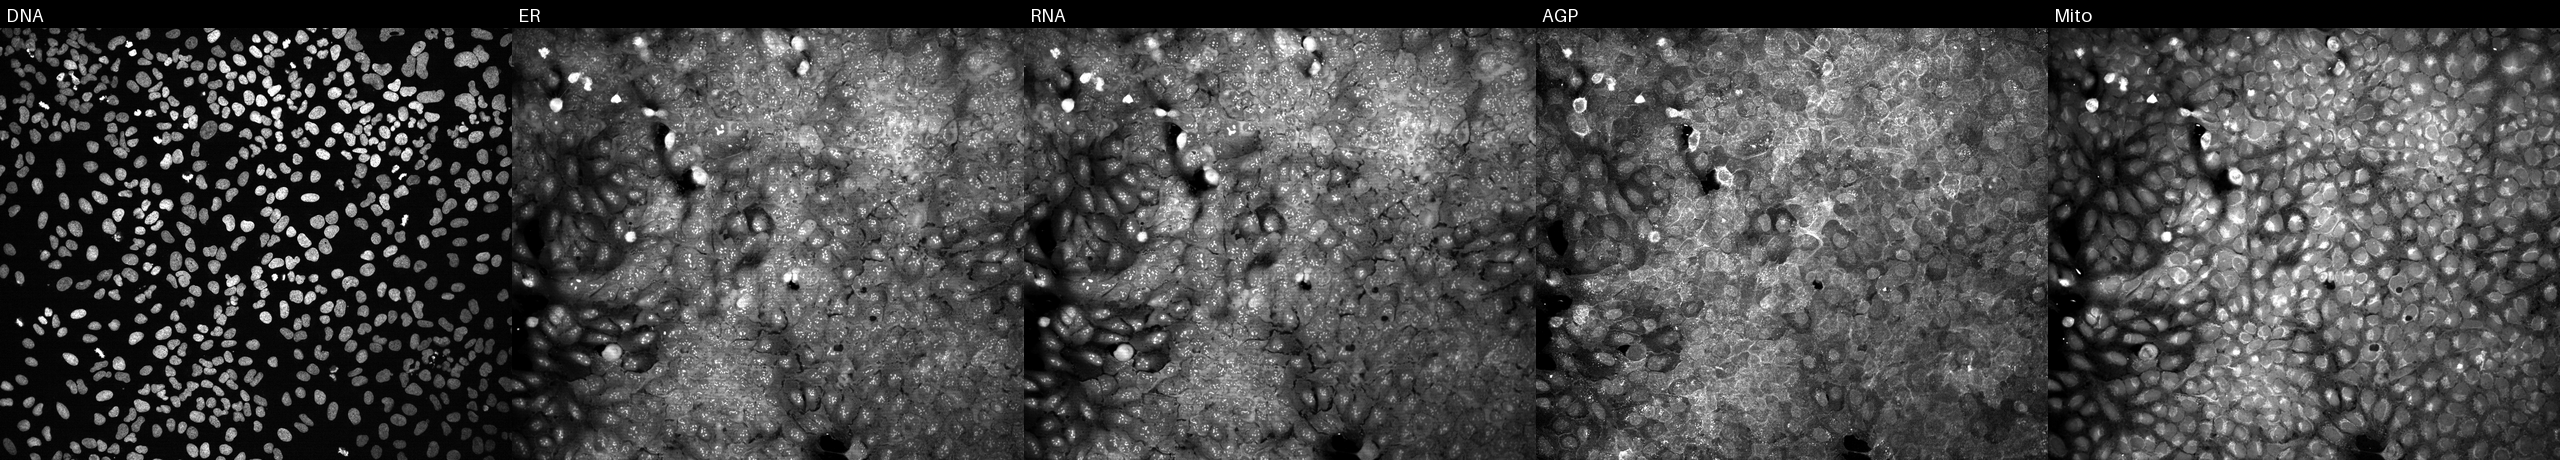
The five panels, left to right, show Hoechst 33342, concanavalin A, SYTO 14, phalloidin and WGA, MitoTracker. U2OS osteosarcoma cells with no CRISPR guide (negative control) (JUMP id JCP2022_800001). Cell Painting assay, JUMP-CP dataset.